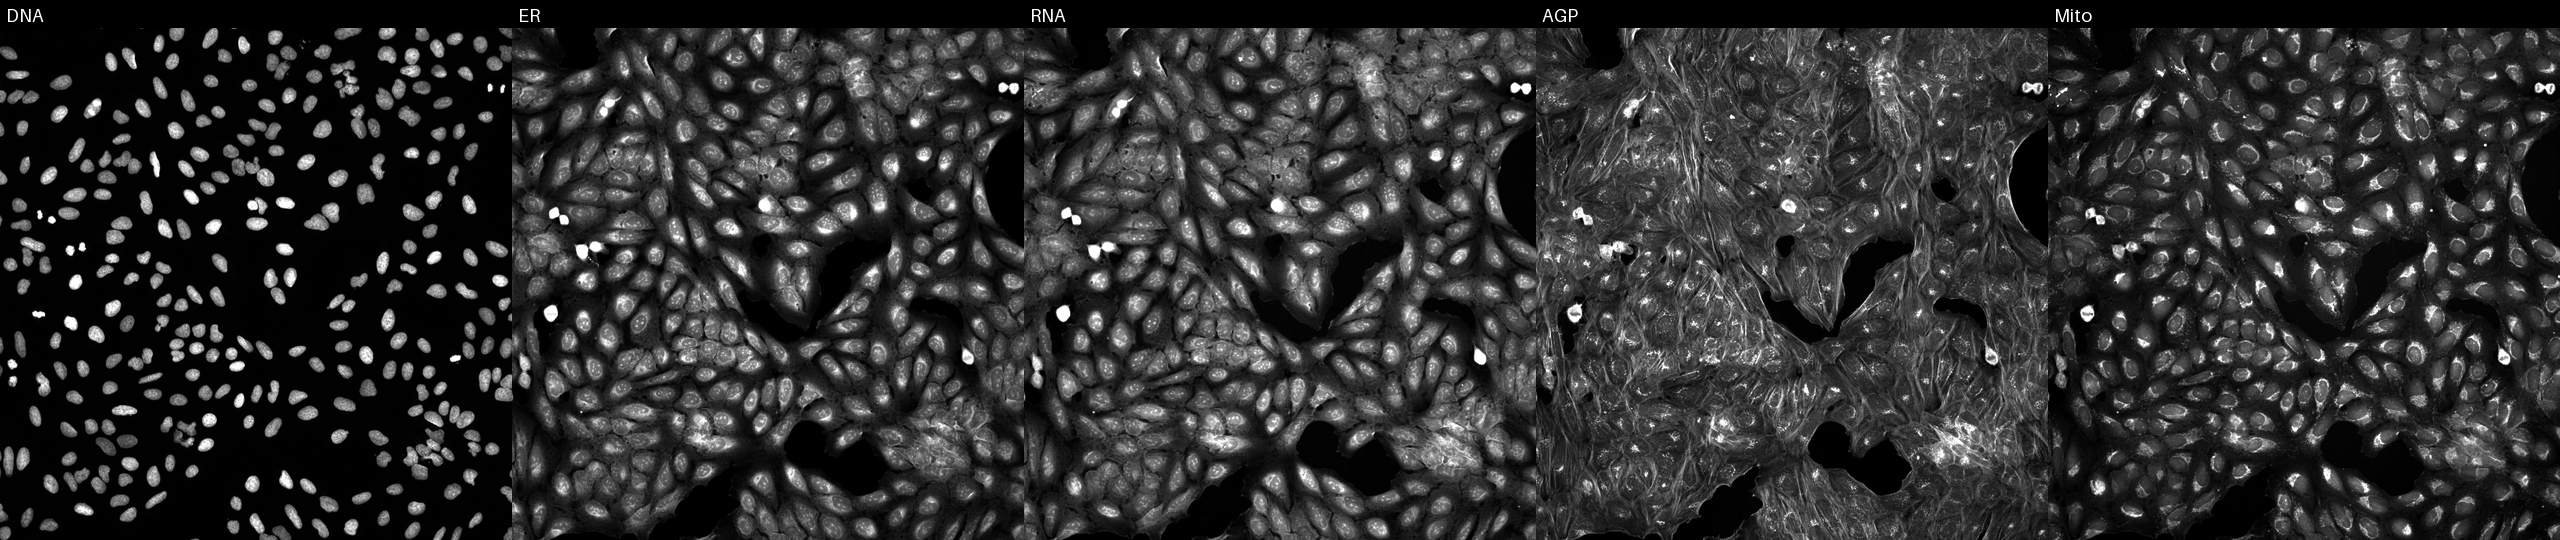
JUMP Cell Painting — TARGET2 plate. U2OS cells treated with a small-molecule compound [SMILES: OCCN1CC(O)C(O)C(O)C1CO] (JUMP id JCP2022_033936). Panels show, left to right, DNA (nuclei); ER (endoplasmic reticulum); RNA (nucleoli and cytoplasmic RNA); AGP (actin cytoskeleton, Golgi, and plasma membrane); Mito (mitochondria).